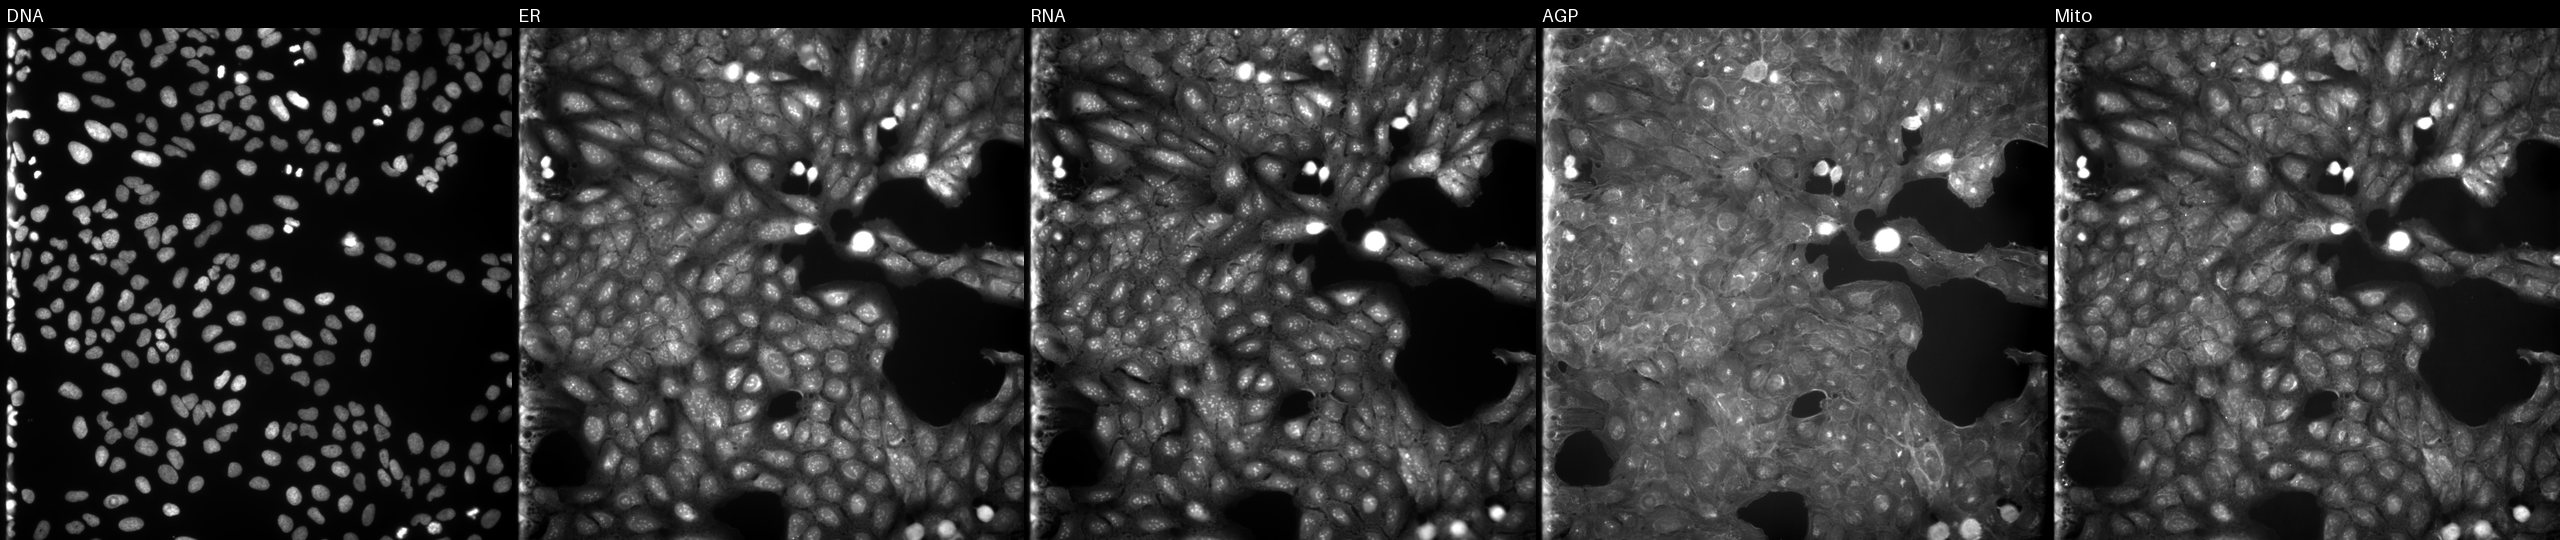
U2OS cells, Cell Painting assay, treated with a small-molecule compound [SMILES: COc1ccc(-c2nc(-c3ccc([N+](=O)[O-])cc3)no2)cc1OC] (JUMP id JCP2022_066727). Channels (left→right): Hoechst 33342, concanavalin A, SYTO 14, phalloidin and WGA, MitoTracker. Each panel is percentile-stretched 16-bit fluorescence.